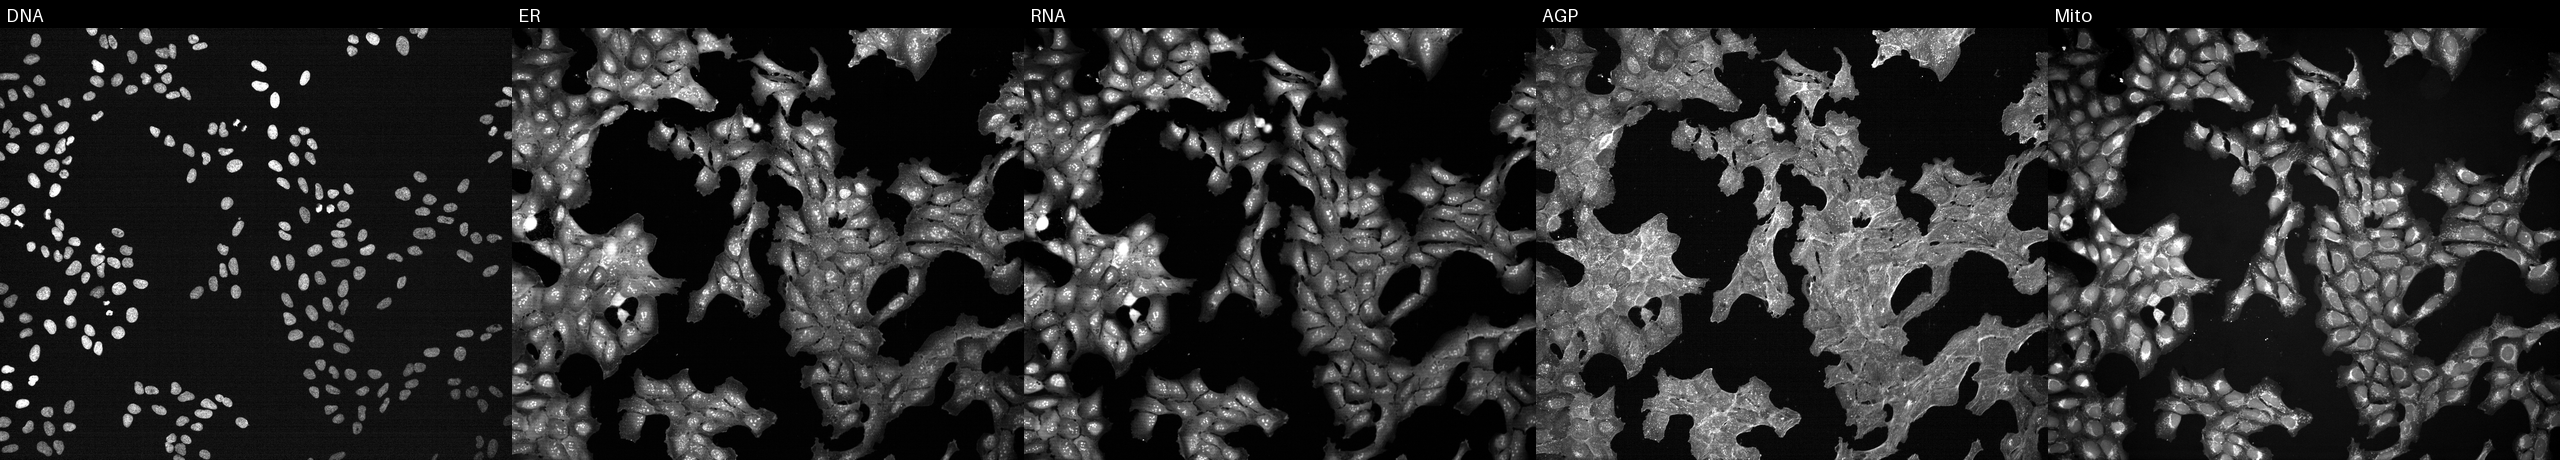
High-content fluorescence microscopy (Cell Painting). Cell line: U2OS. Perturbation: exposed to DMSO alone as a negative control. Panels show, left to right, DNA, ER, RNA, AGP, and Mito. Source 7, plate CP2-SC1-25, well M21.